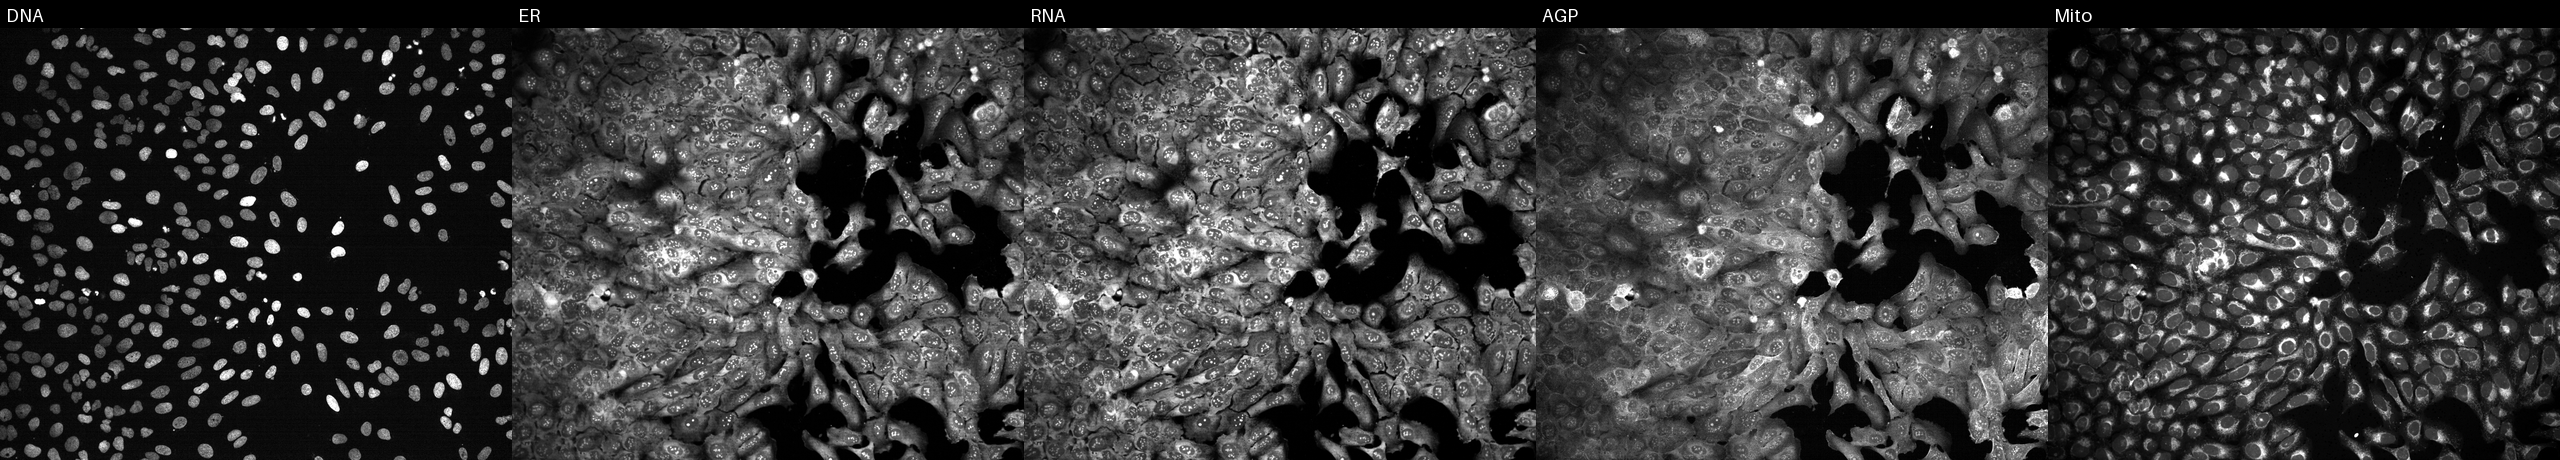
Panels show, left to right, DNA (nuclei); ER (endoplasmic reticulum); RNA (nucleoli and cytoplasmic RNA); AGP (actin cytoskeleton, Golgi, and plasma membrane); Mito (mitochondria). U2OS osteosarcoma cells CRISPR-edited to disrupt POGZ. Cell Painting assay, JUMP-CP dataset. Source 13, plate CP-CC9-R4-03, well H18.